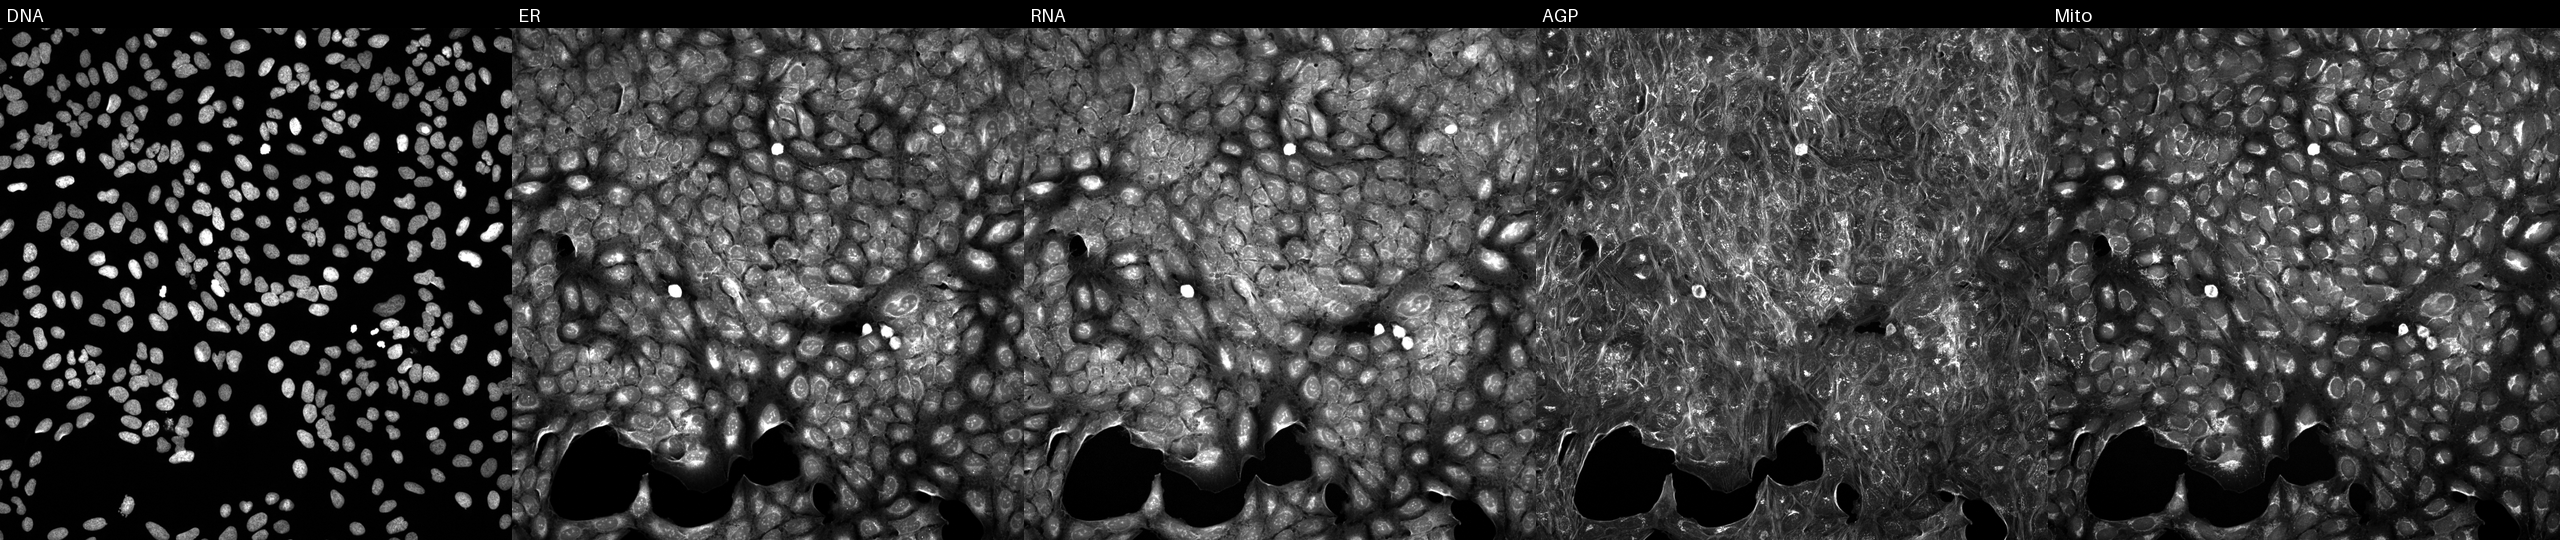
Channels (left→right): DNA, ER, RNA, AGP, and Mito. U2OS osteosarcoma cells treated with a small-molecule compound (InChIKey QUGDTMONBLMLLD-UHFFFAOYSA-N) (JUMP id JCP2022_075916). Cell Painting assay, JUMP-CP dataset.